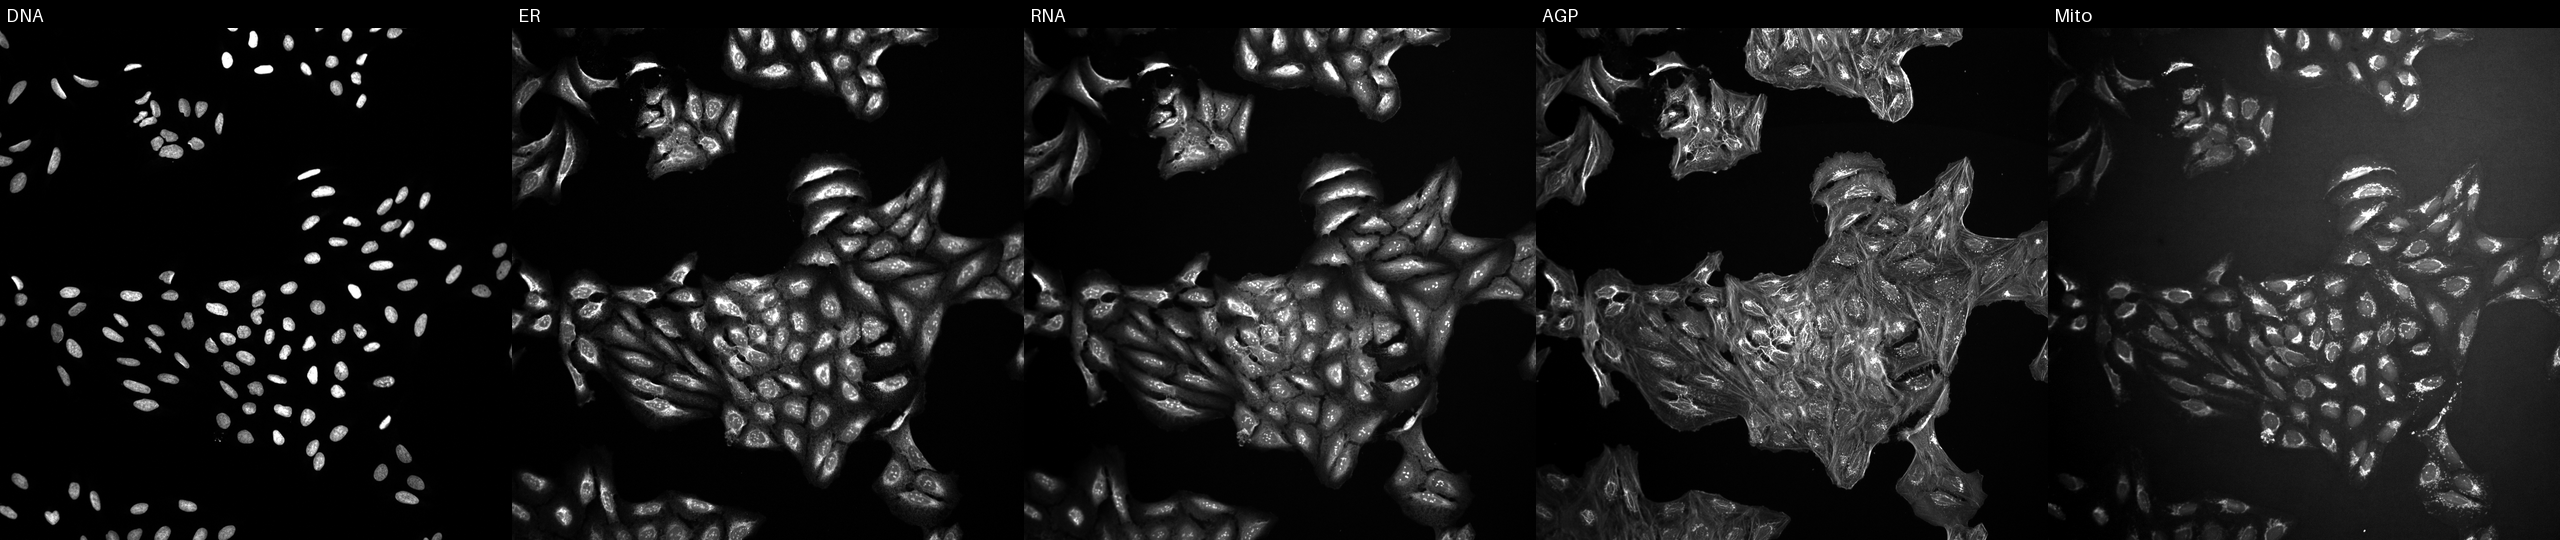
Channels (left→right): DNA, ER, RNA, AGP, and Mito. U2OS osteosarcoma cells exposed to a small-molecule compound (InChIKey MONDIVBAZHDVGC-UHFFFAOYSA-N) [SMILES: COc1cccc(CN2C(=O)CCCCC2C(=O)NCC2CC2)c1] (JUMP id JCP2022_055498). Cell Painting assay, JUMP-CP dataset.